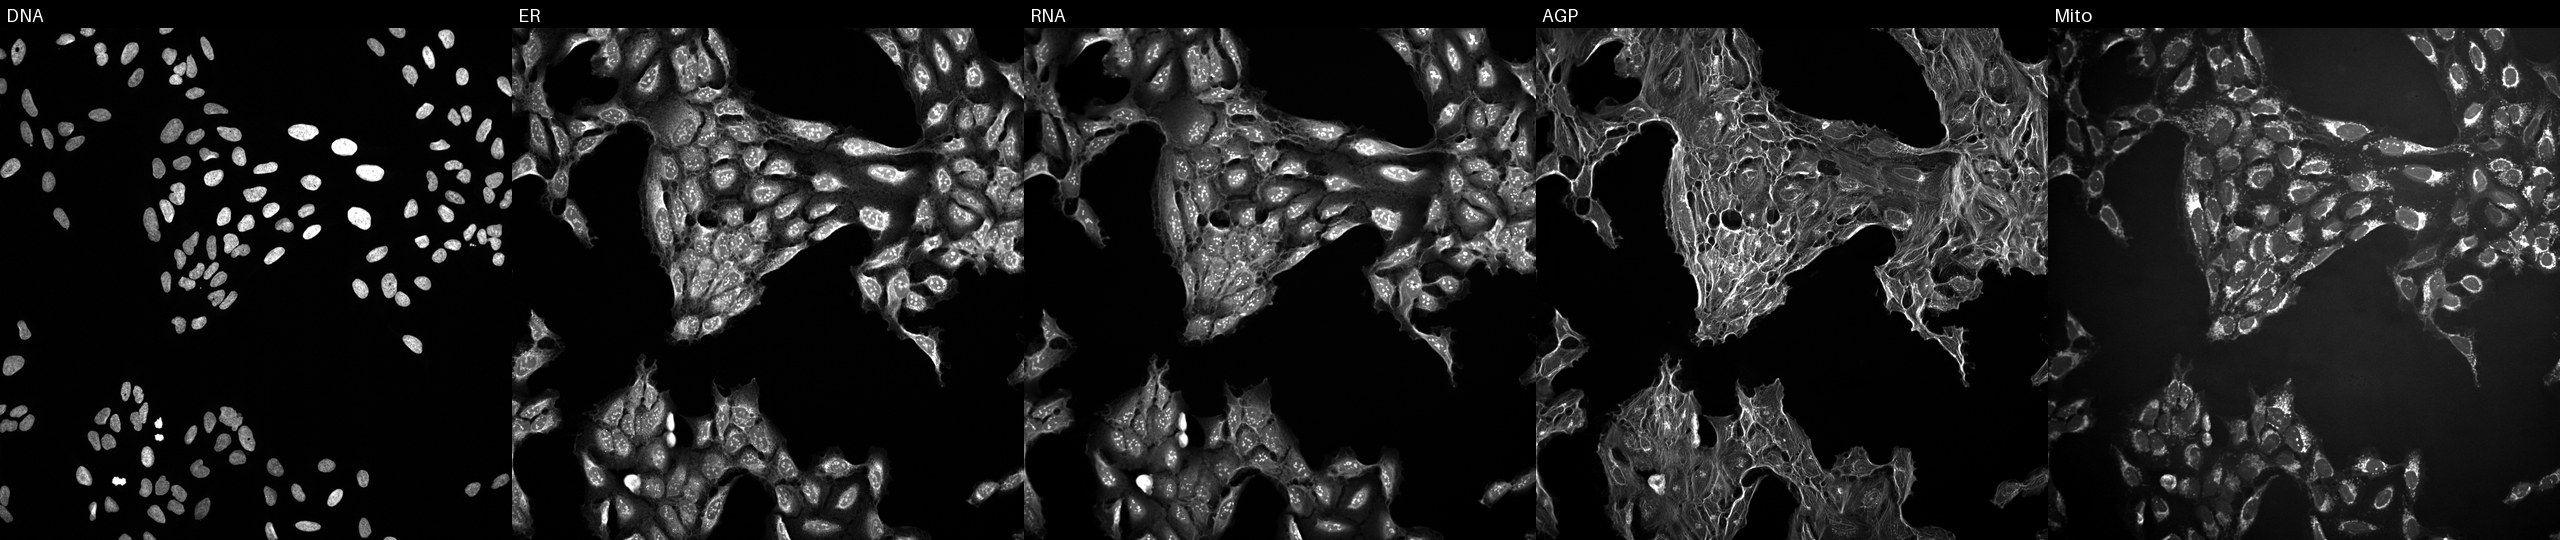
JUMP Cell Painting — TARGET2 plate. U2OS cells exposed to a small-molecule compound (InChIKey QUGDTMONBLMLLD-UHFFFAOYSA-N) (JUMP id JCP2022_075916). Panels show, left to right, DNA, ER, RNA, AGP, and Mito.